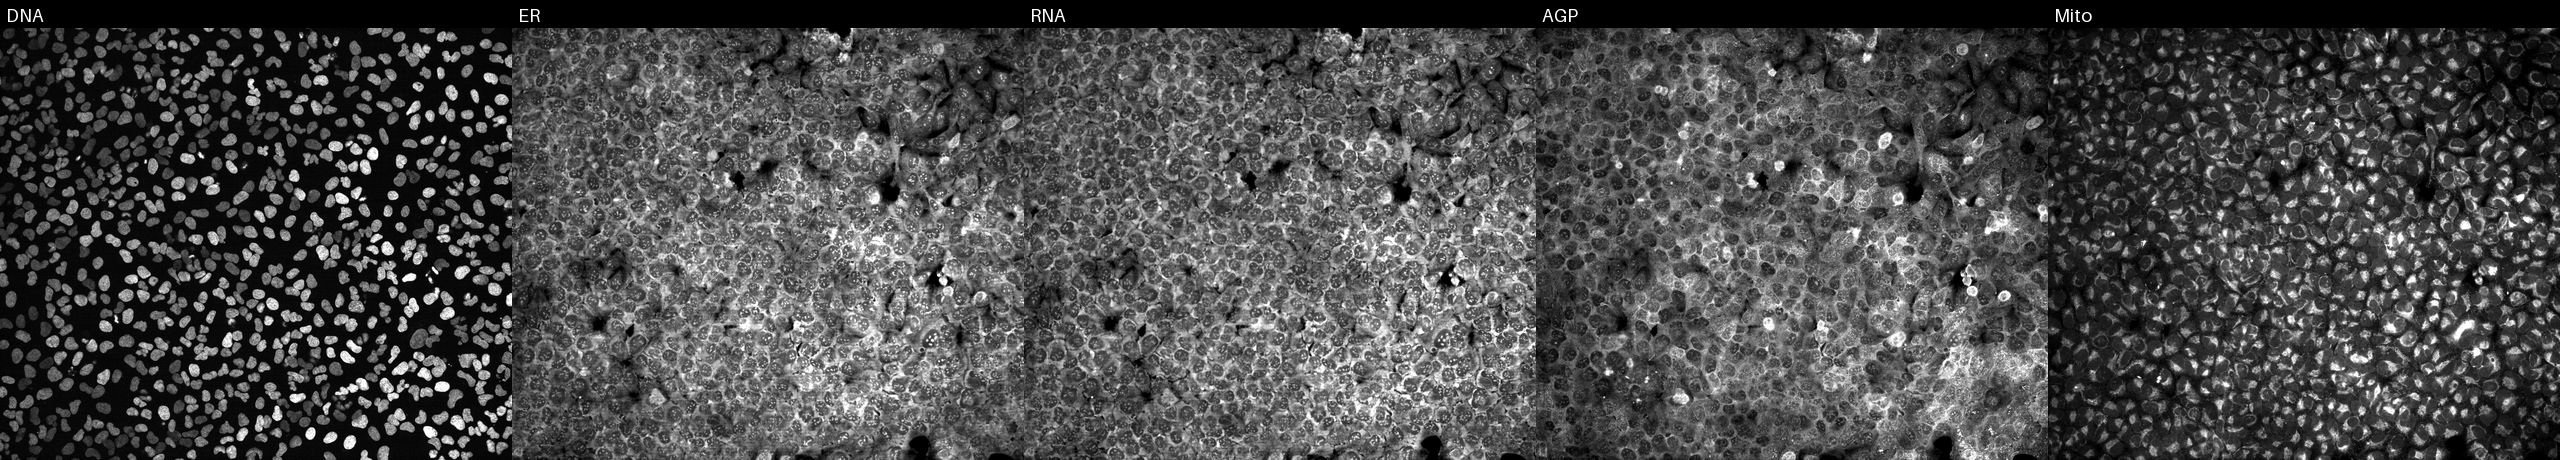
This image strip shows the five Cell Painting channels for a single field of U2OS cells treated with NVS-PAK1-1 (positive-control compound). From left to right: Hoechst 33342, concanavalin A, SYTO 14, phalloidin and WGA, MitoTracker.